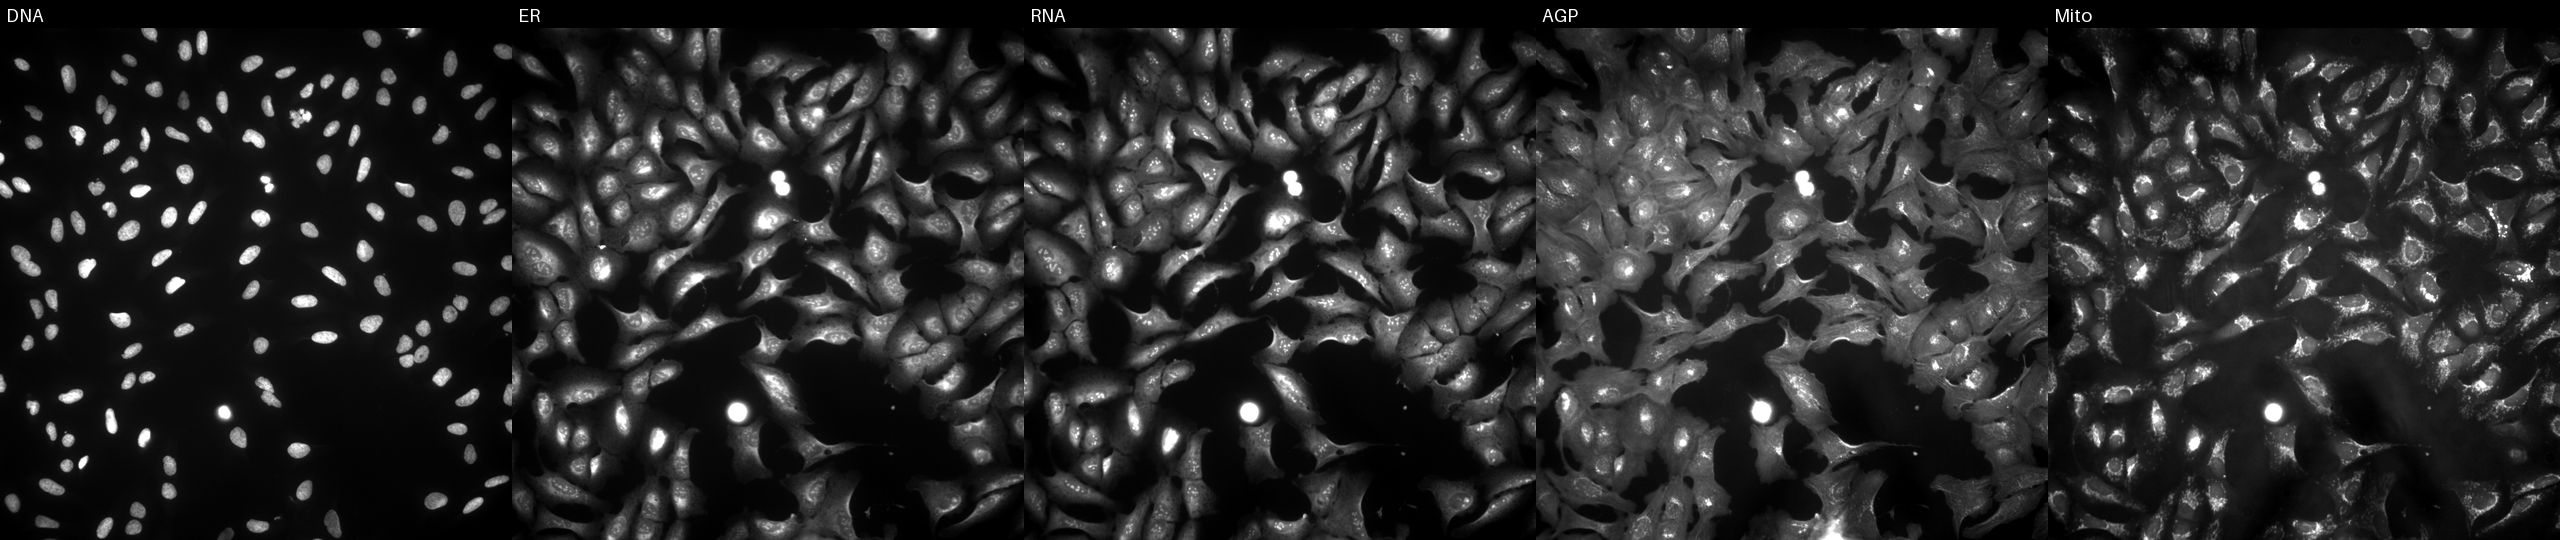
U2OS cells, Cell Painting assay, overexpressing ACTL7B via ORF transduction (JUMP id JCP2022_907195). Panels show, left to right, Hoechst 33342, concanavalin A, SYTO 14, phalloidin and WGA, MitoTracker. Each panel is percentile-stretched 16-bit fluorescence. Source 4, plate BR00123506, well H16.